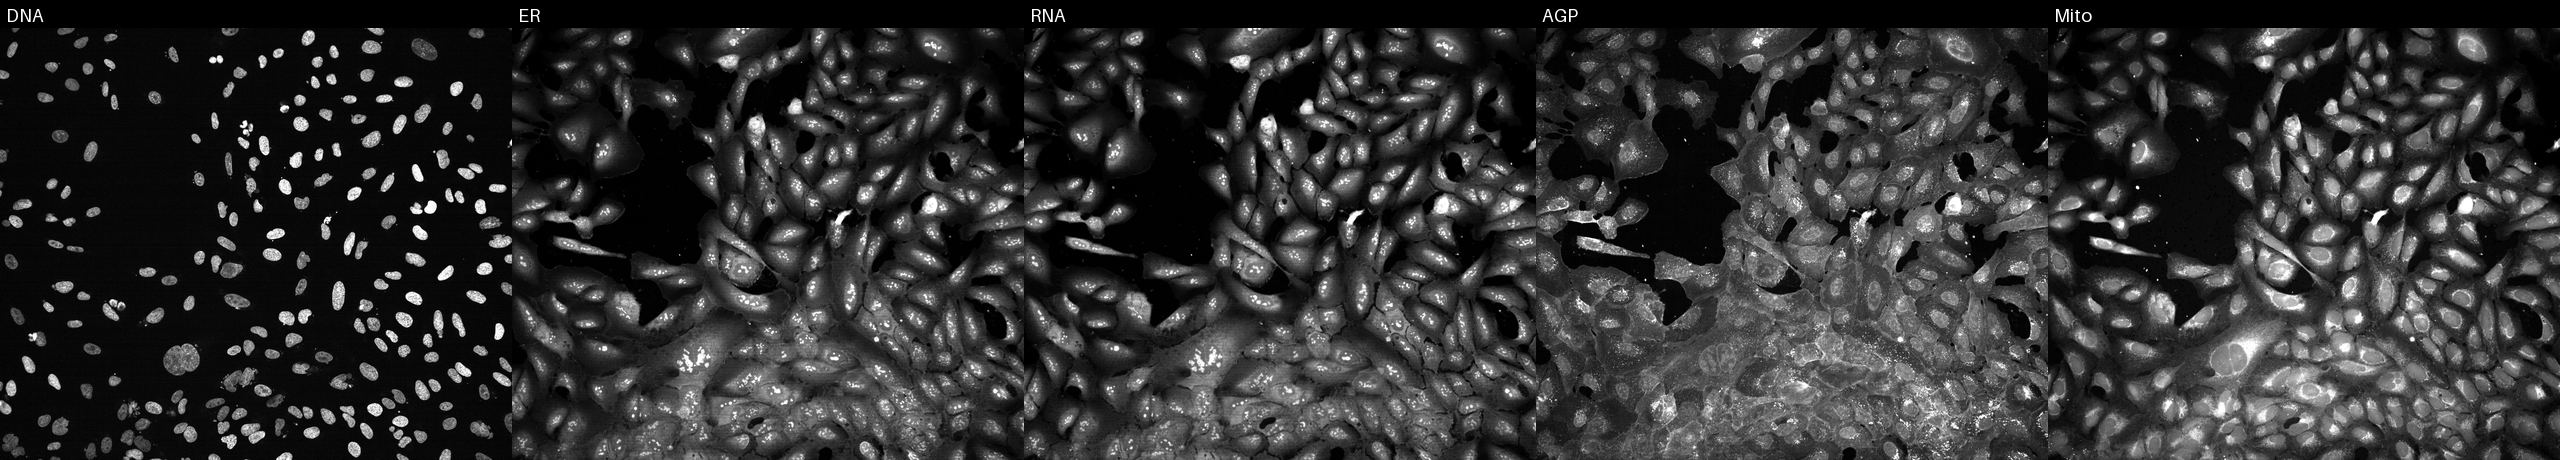
Channels (left→right): DNA (nuclei); ER (endoplasmic reticulum); RNA (nucleoli and cytoplasmic RNA); AGP (actin cytoskeleton, Golgi, and plasma membrane); Mito (mitochondria). U2OS osteosarcoma cells following CRISPR knockout of APRT (JUMP id JCP2022_800533). Cell Painting assay, JUMP-CP dataset.